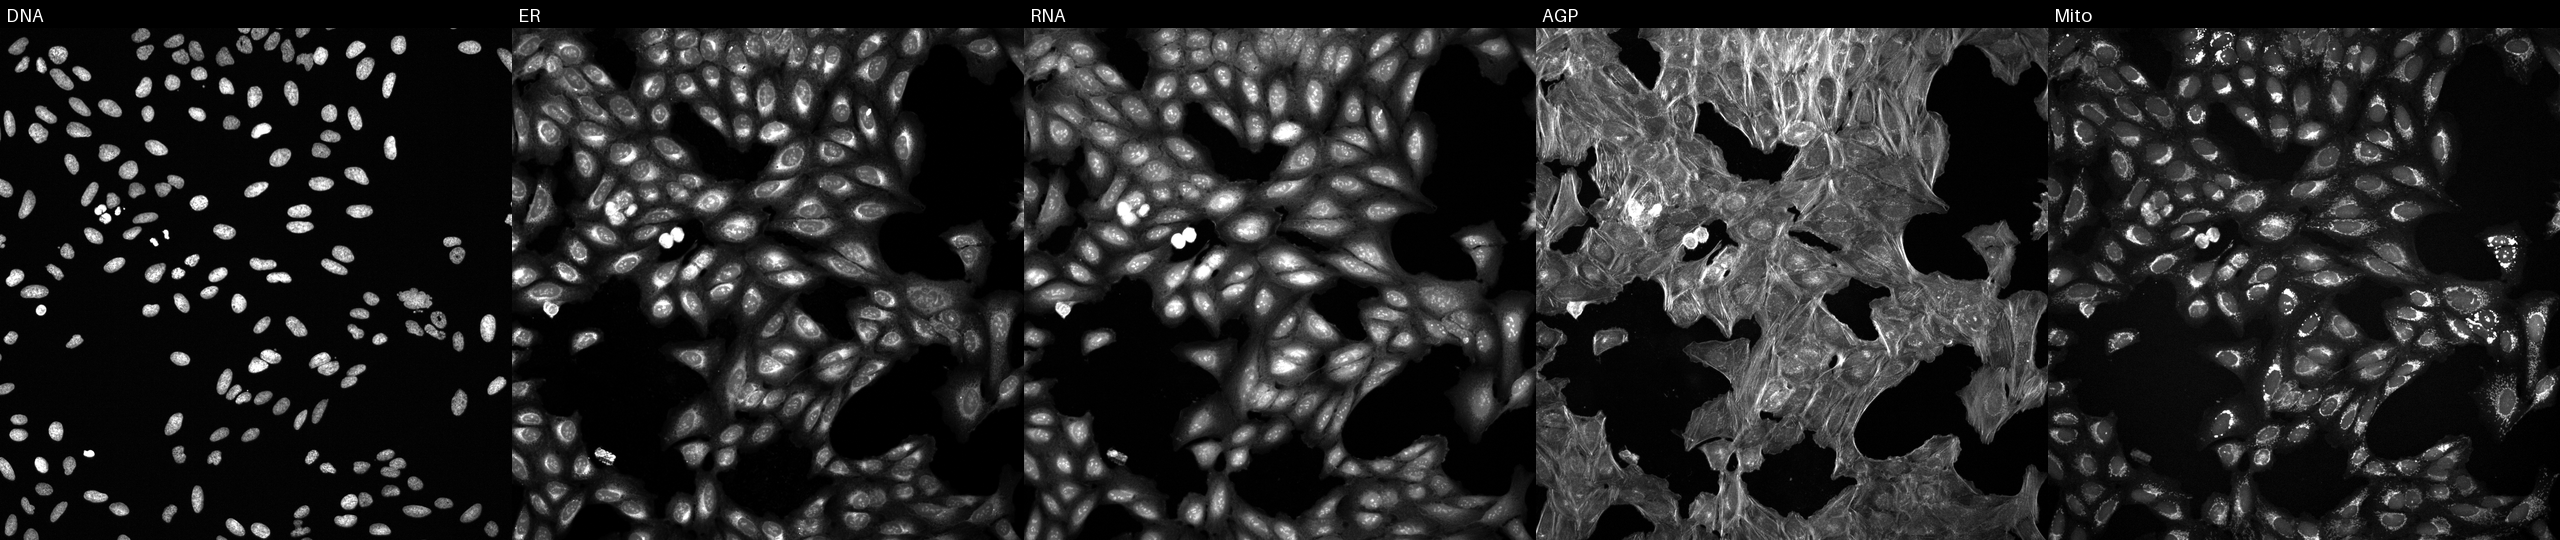
Channels (left→right): DNA, ER, RNA, AGP, and Mito. U2OS osteosarcoma cells perturbed with a small-molecule compound (InChIKey TZHPIXDXDOXWEE-UHFFFAOYSA-N) (JUMP id JCP2022_087730). Cell Painting assay, JUMP-CP dataset.